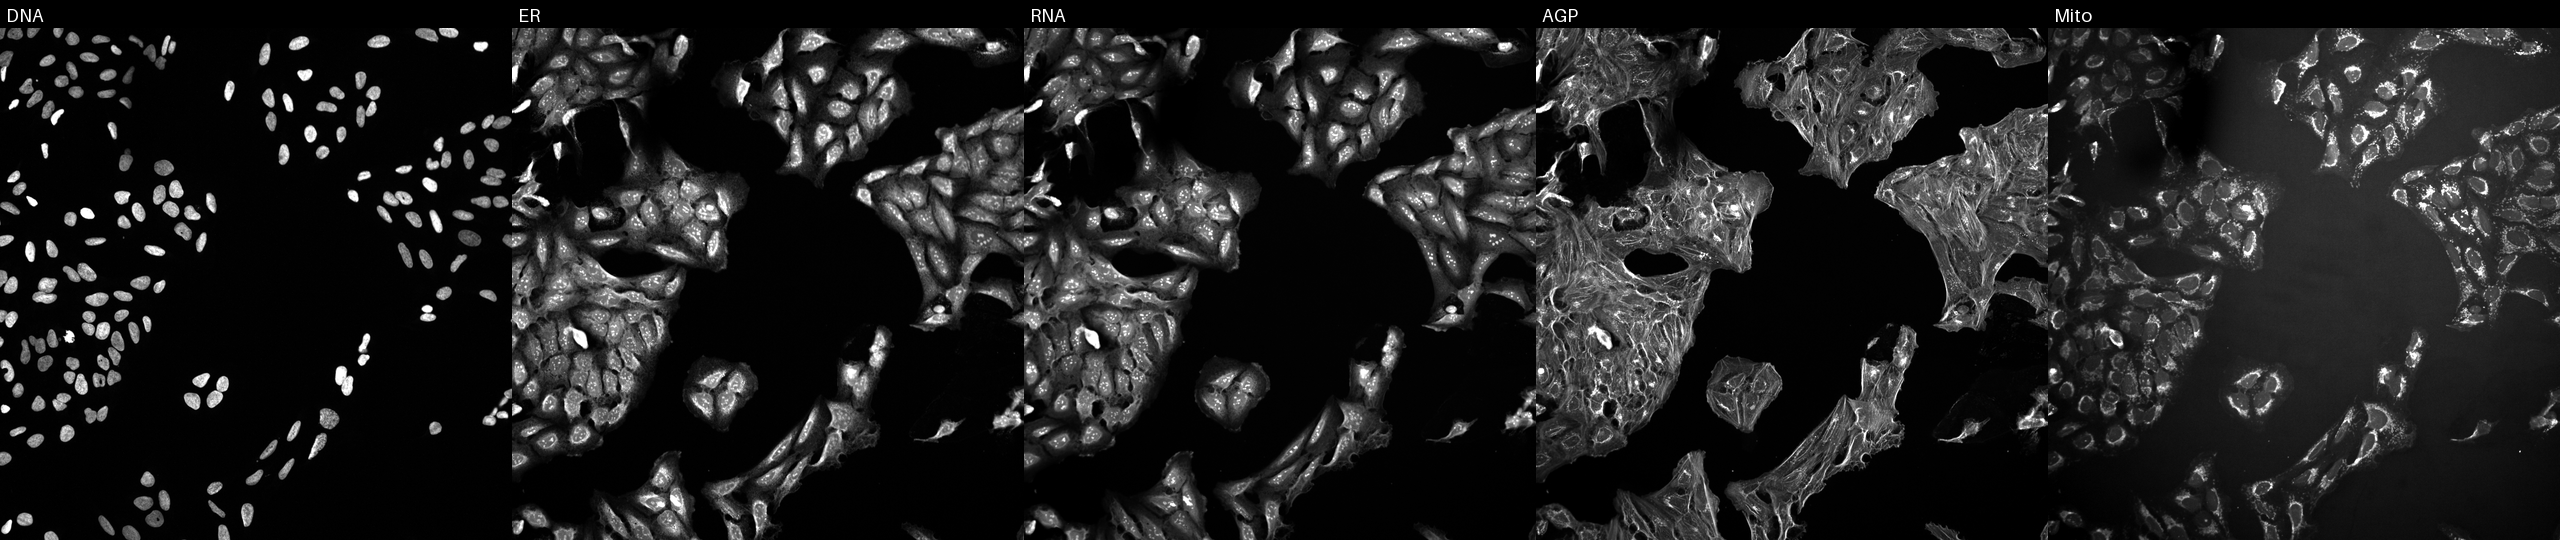
U2OS cells, Cell Painting assay, exposed to a small-molecule compound. From left to right: DNA (nuclei); ER (endoplasmic reticulum); RNA (nucleoli and cytoplasmic RNA); AGP (actin cytoskeleton, Golgi, and plasma membrane); Mito (mitochondria). Each panel is percentile-stretched 16-bit fluorescence.